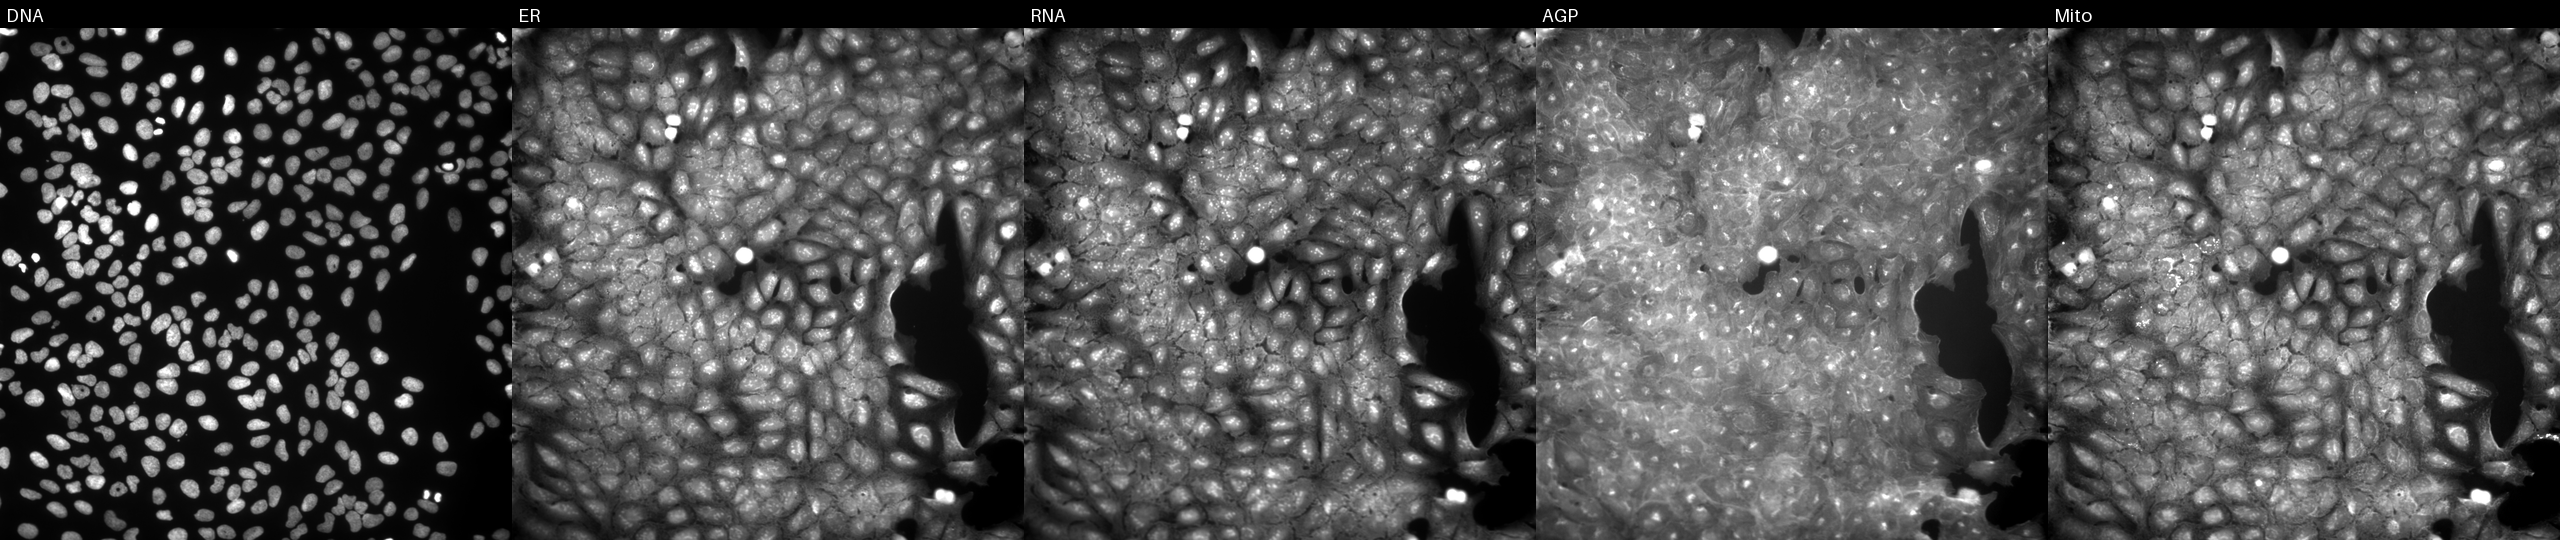
Five-channel Cell Painting image of U2OS cells exposed to a small-molecule compound (InChIKey XTLJZZDJJTWZBL-UHFFFAOYSA-N) [SMILES: CCc1ccc(OCC(=O)NNC(=O)c2cc(C)[nH]n2)cc1]. Channels (left→right): DNA, ER, RNA, AGP, and Mito. Source 9, plate GR00003381, well X15.